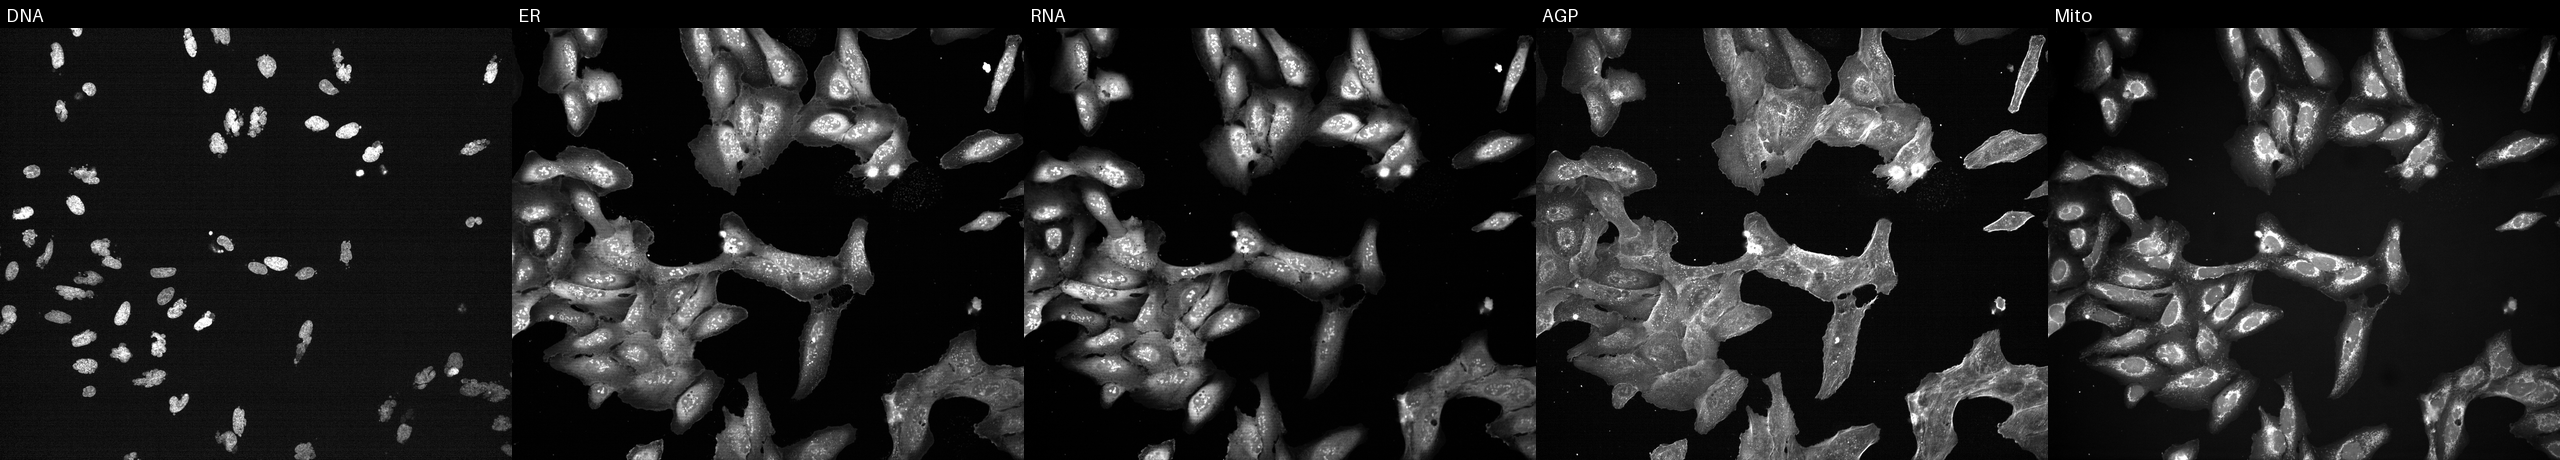
U2OS cells, Cell Painting assay, exposed to the positive-control compound AMG900 (JUMP id JCP2022_037716). Channels (left→right): DNA, ER, RNA, AGP, and Mito. Each panel is percentile-stretched 16-bit fluorescence.